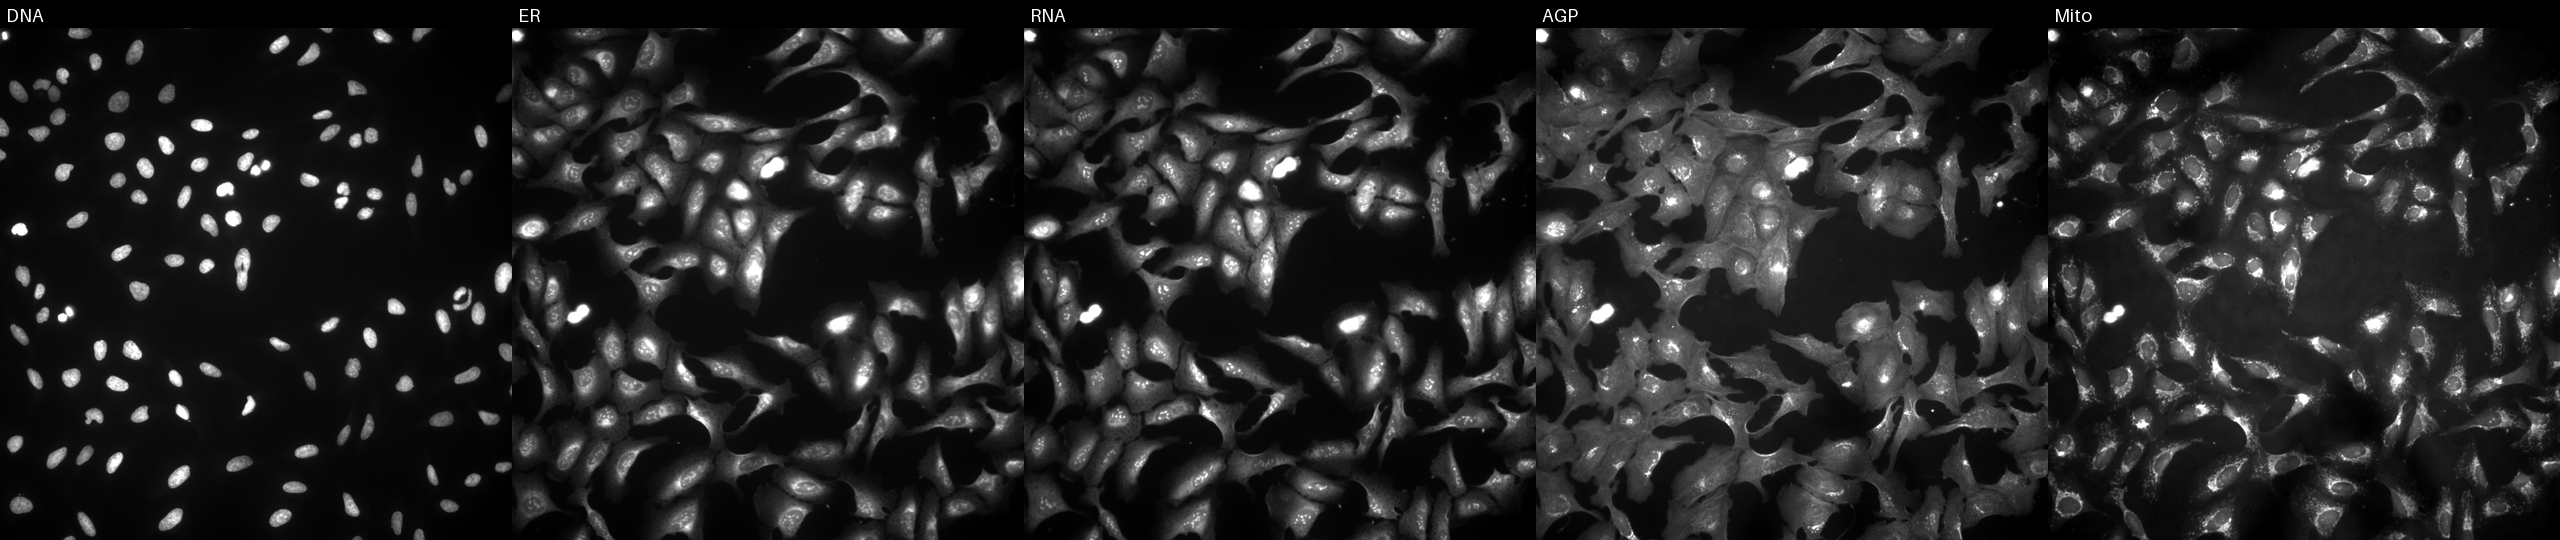
Panels show, left to right, Hoechst 33342, concanavalin A, SYTO 14, phalloidin and WGA, MitoTracker. U2OS osteosarcoma cells transduced with an ORF construct for RCBTB2 (JUMP id JCP2022_900274). Cell Painting assay, JUMP-CP dataset.